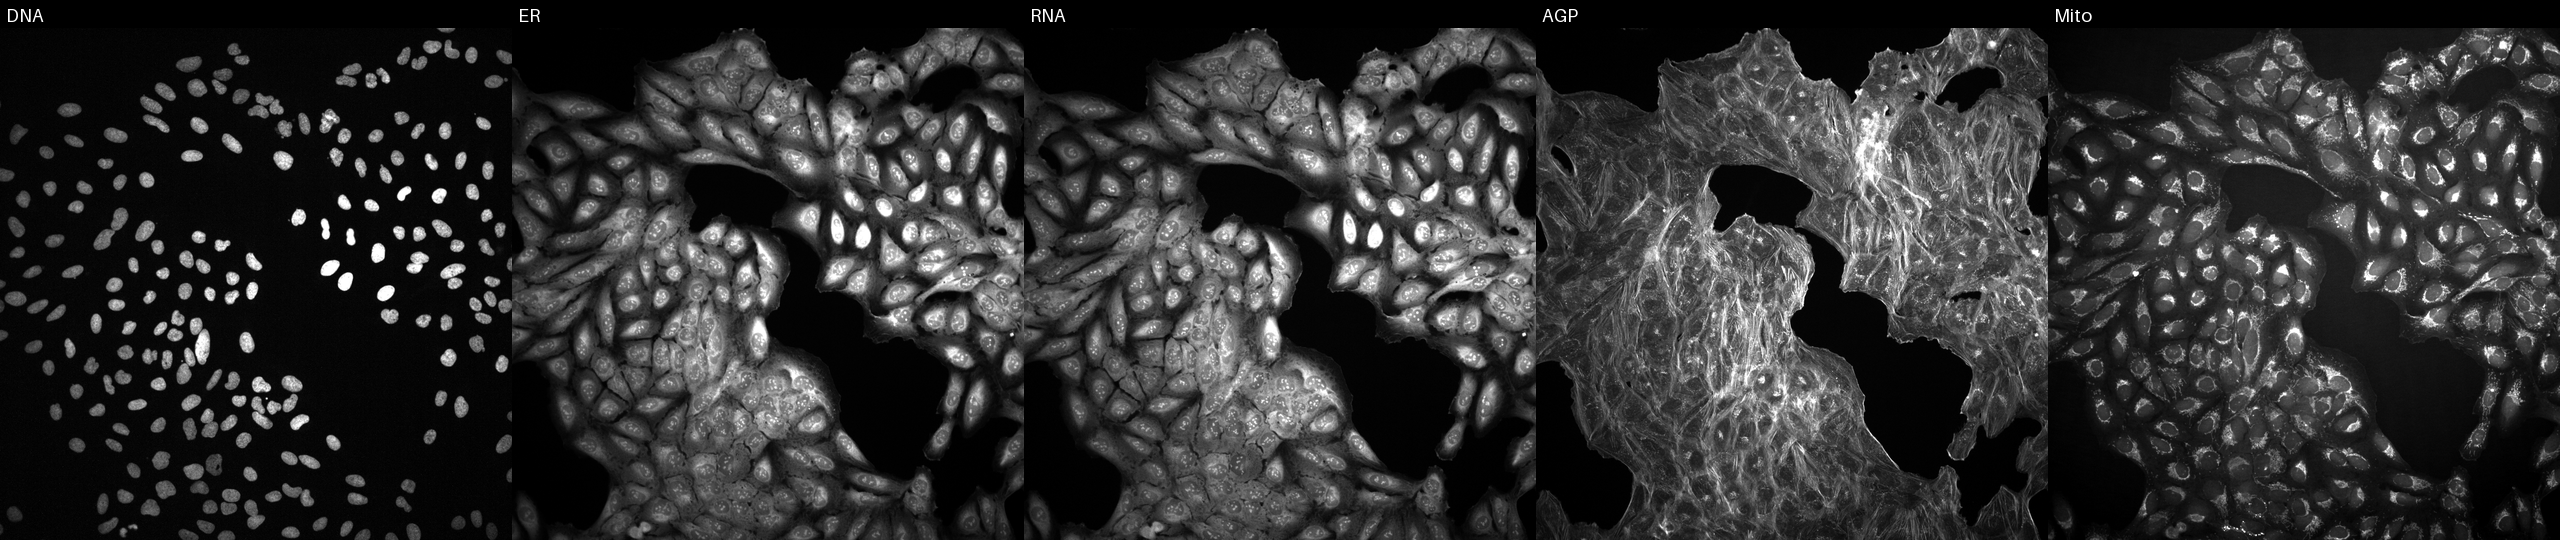
U2OS cells, Cell Painting assay, exposed to DMSO alone as a negative control. Panels show, left to right, Hoechst 33342, concanavalin A, SYTO 14, phalloidin and WGA, MitoTracker. Each panel is percentile-stretched 16-bit fluorescence. Source 2, plate 1053597936, well D06.